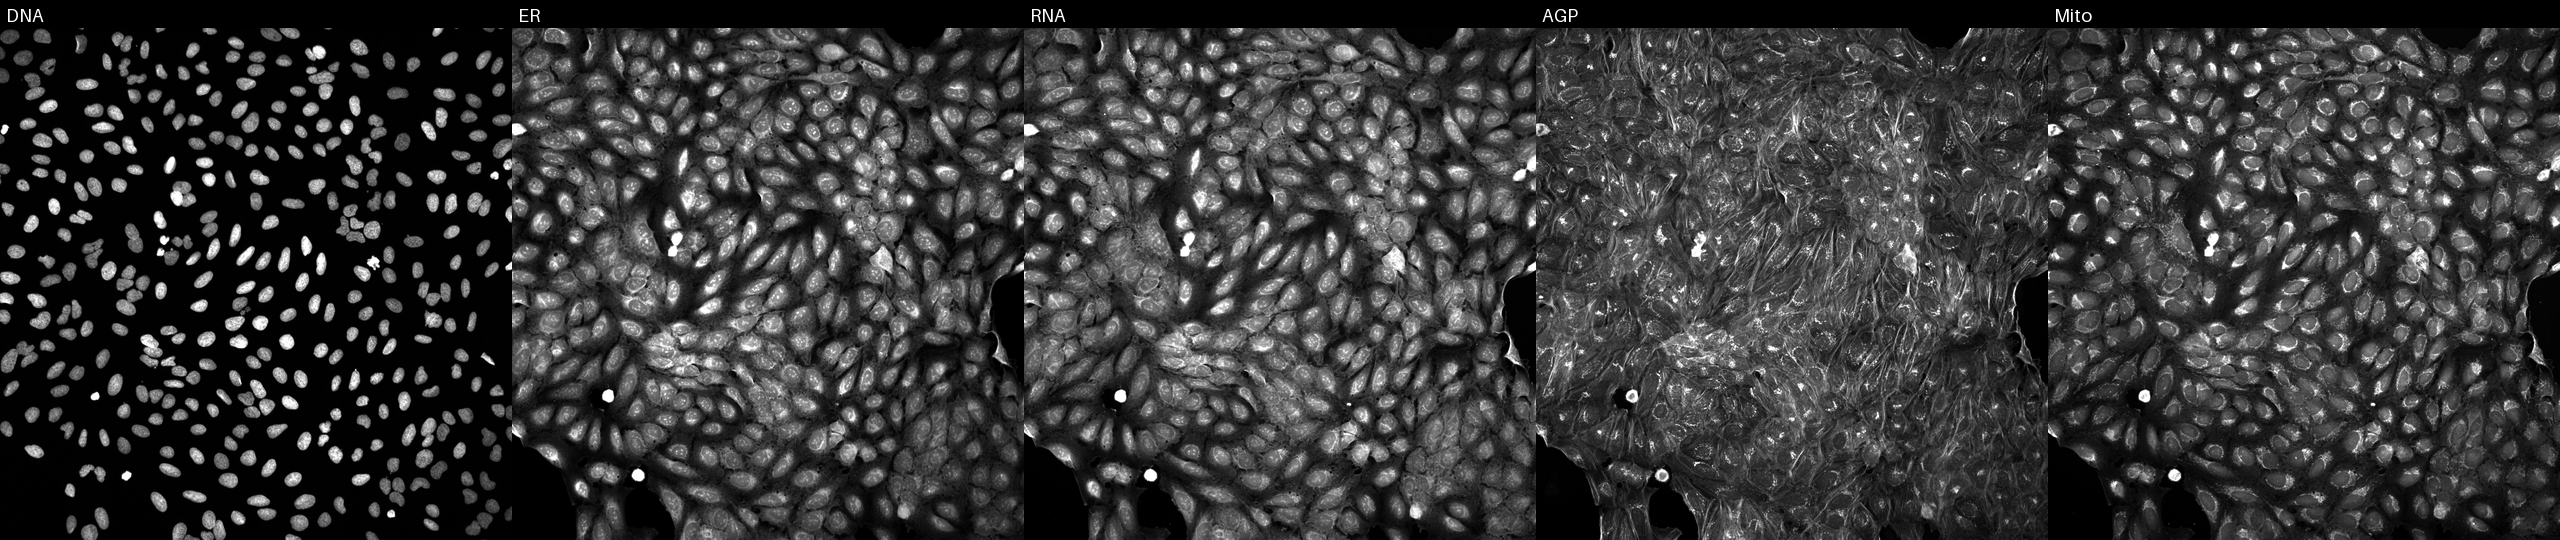
JUMP Cell Painting — COMPOUND plate. U2OS cells exposed to a small-molecule compound (JUMP id JCP2022_028346). From left to right: DNA (nuclei); ER (endoplasmic reticulum); RNA (nucleoli and cytoplasmic RNA); AGP (actin cytoskeleton, Golgi, and plasma membrane); Mito (mitochondria).